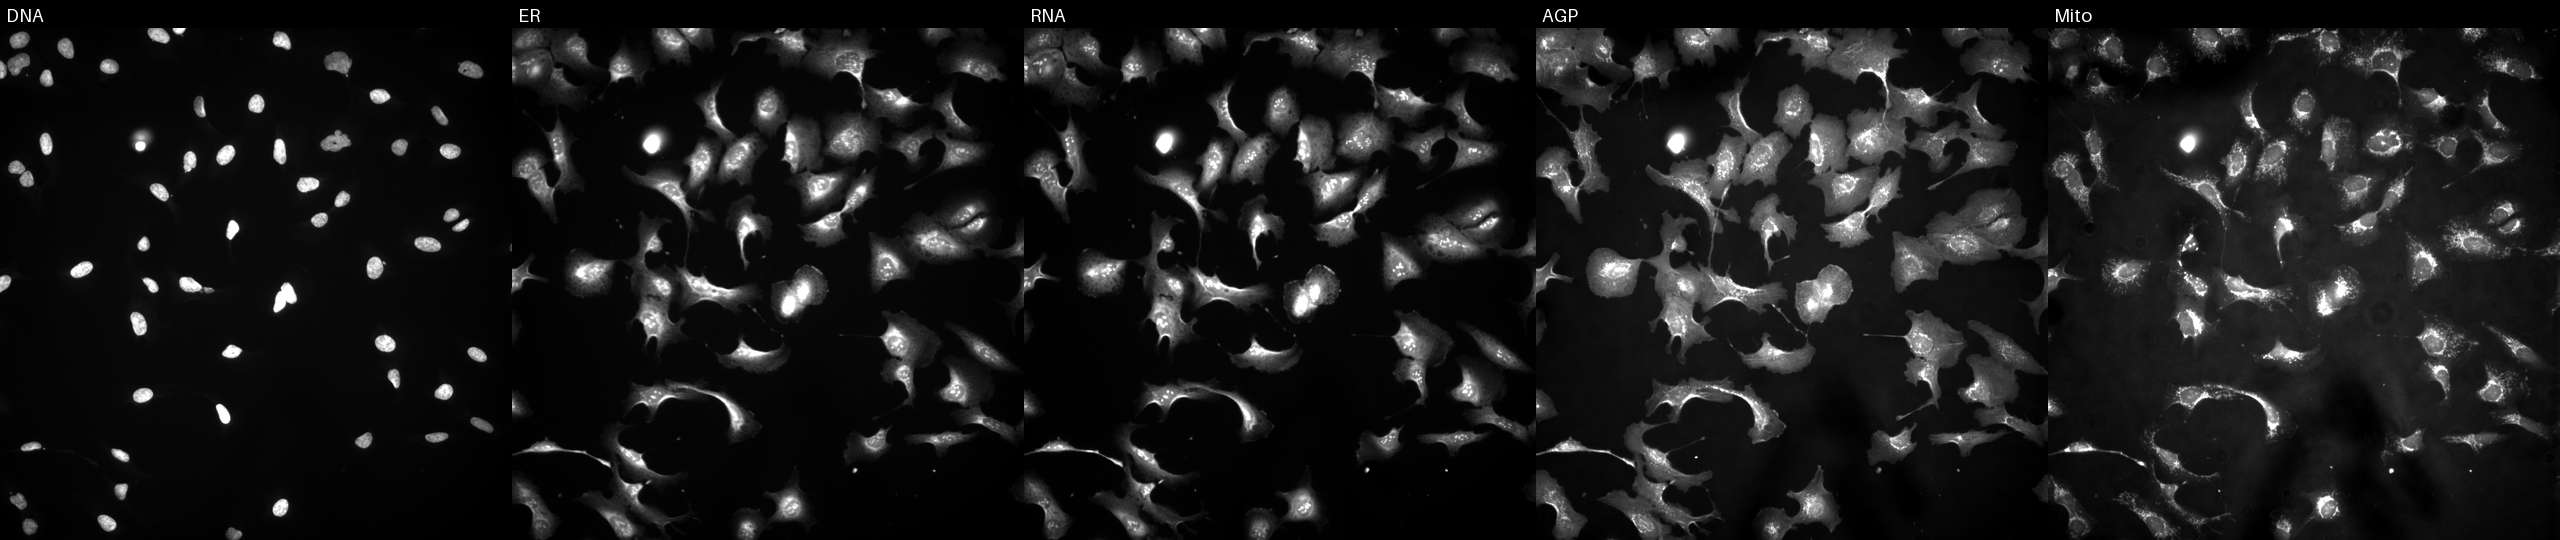
This image strip shows the five Cell Painting channels for a single field of U2OS cells transduced with an ORF construct for RASGRP3 (JUMP id JCP2022_907421). From left to right: Hoechst 33342, concanavalin A, SYTO 14, phalloidin and WGA, MitoTracker. Source 4, plate BR00121543, well I08.